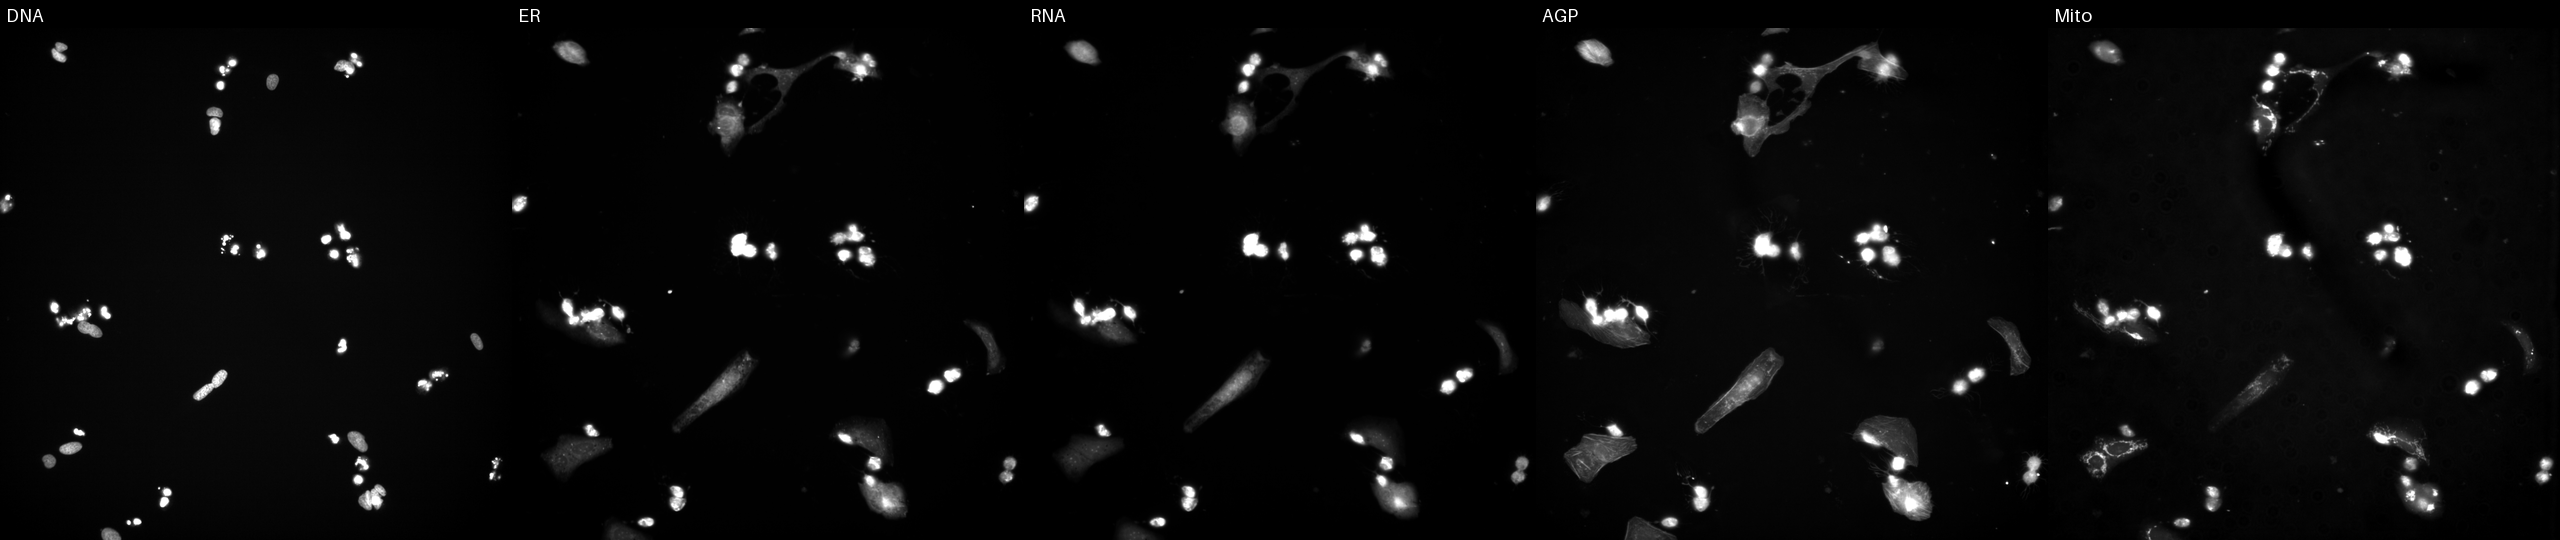
U2OS cells, Cell Painting assay, exposed to a small-molecule compound. The five panels, left to right, show DNA, ER, RNA, AGP, and Mito. Each panel is percentile-stretched 16-bit fluorescence.